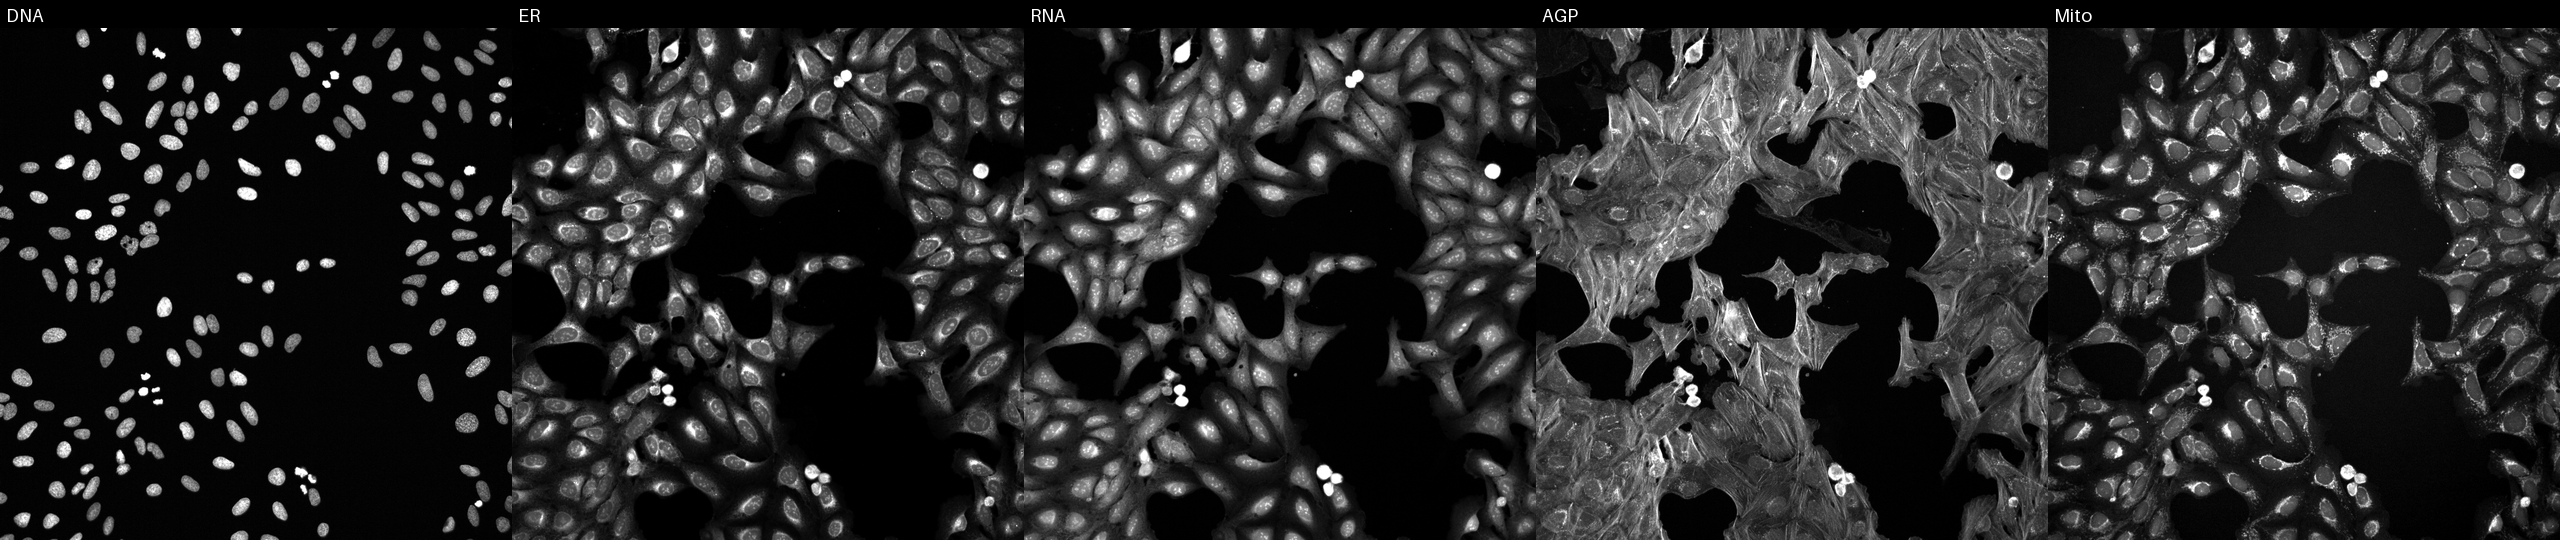
U2OS cells, Cell Painting assay, treated with a small-molecule compound. Panels show, left to right, Hoechst 33342, concanavalin A, SYTO 14, phalloidin and WGA, MitoTracker. Each panel is percentile-stretched 16-bit fluorescence.